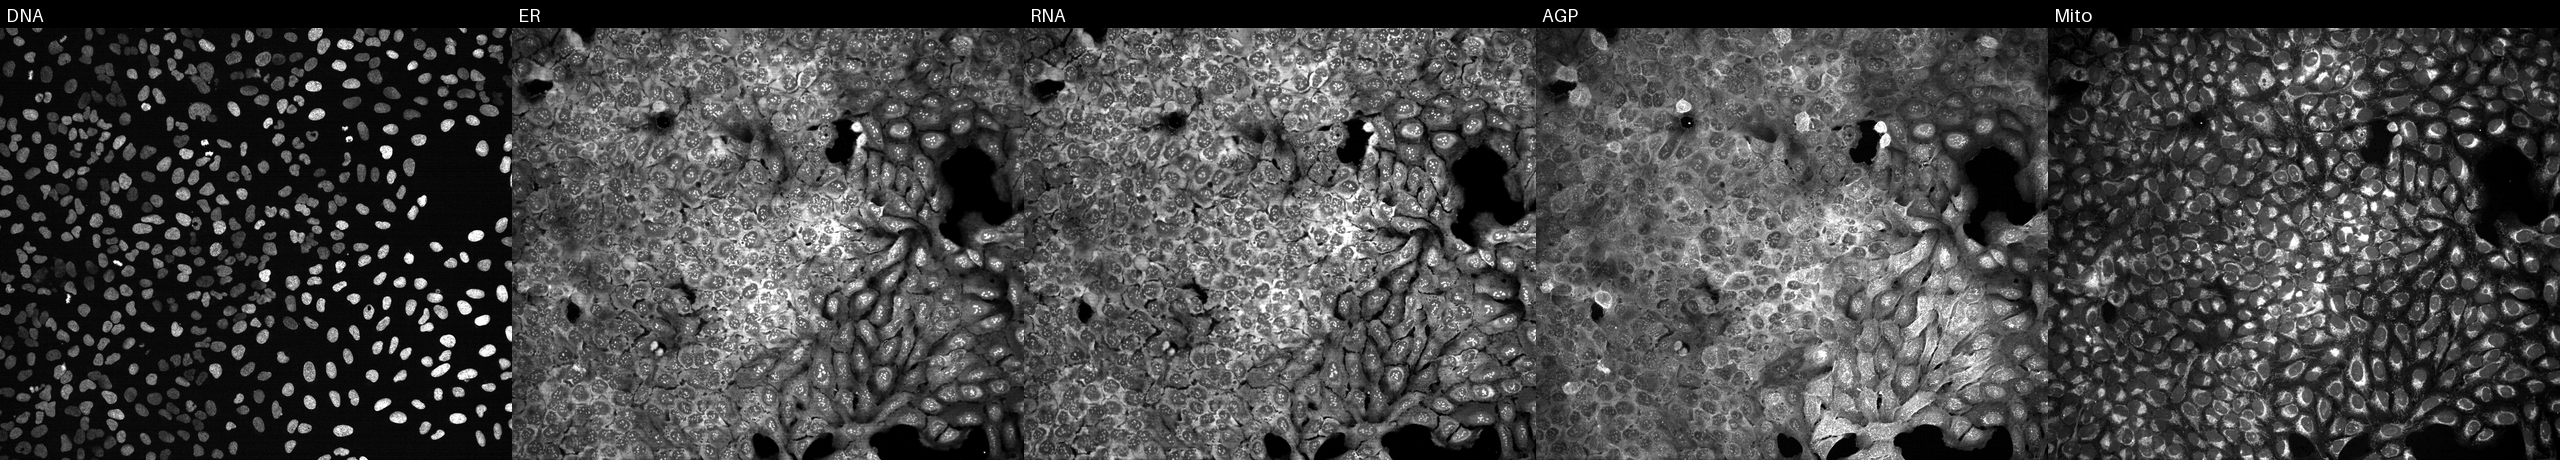
High-content fluorescence microscopy (Cell Painting). Cell line: U2OS. Perturbation: with a non-targeting CRISPR guide (negative control) (JUMP id JCP2022_800002). Channels (left→right): DNA, ER, RNA, AGP, and Mito.